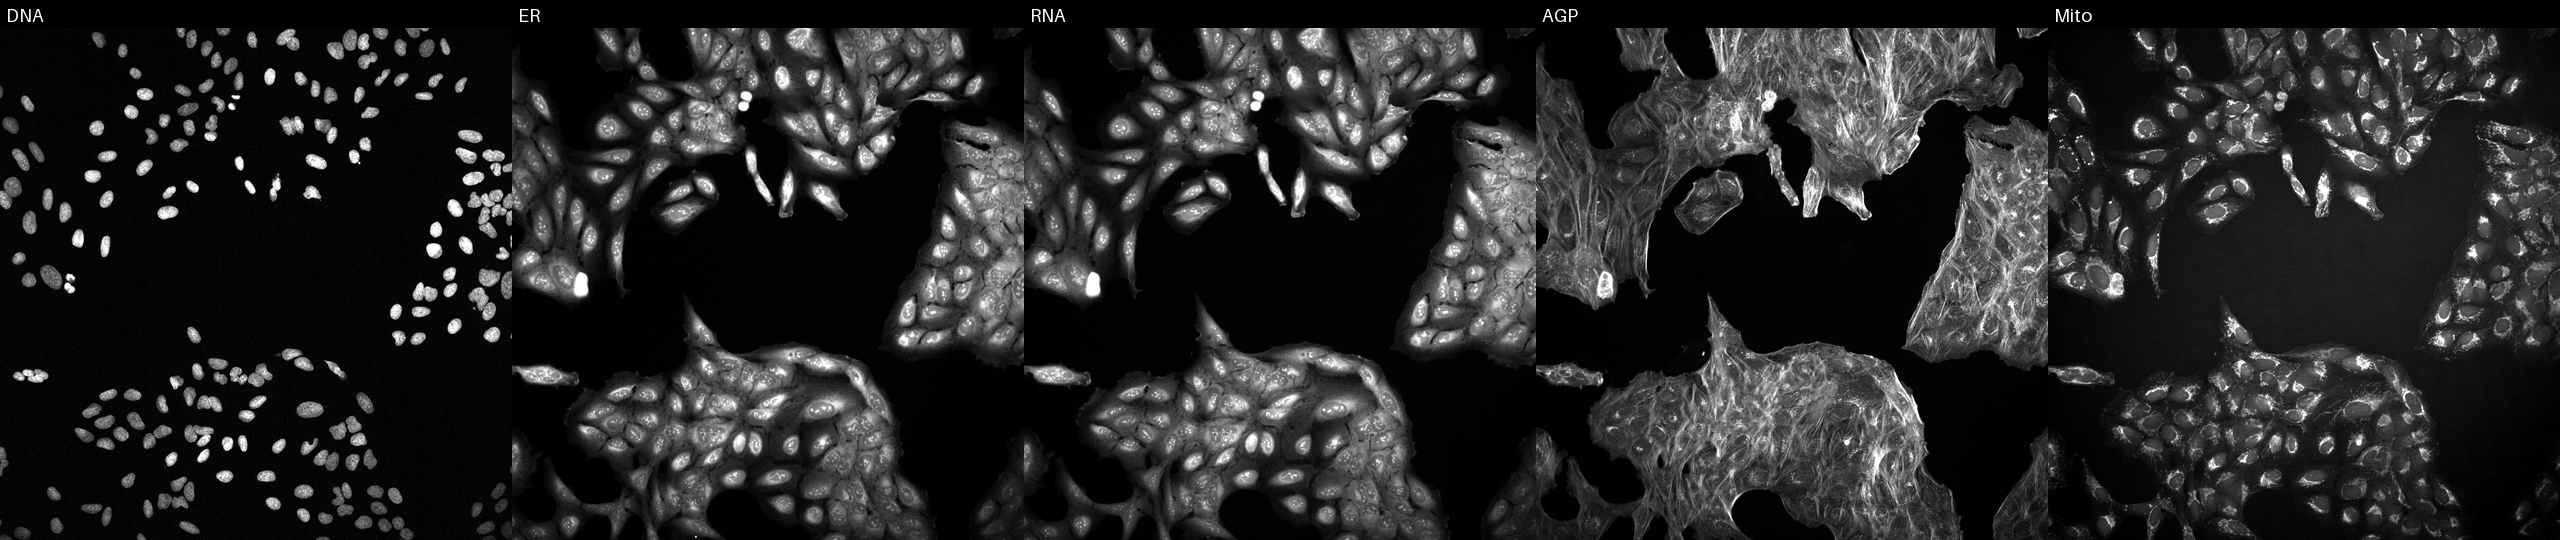
Five-channel Cell Painting image of U2OS cells with an unidentified perturbation (not annotated in JUMP metadata). Panels show, left to right, DNA (nuclei); ER (endoplasmic reticulum); RNA (nucleoli and cytoplasmic RNA); AGP (actin cytoskeleton, Golgi, and plasma membrane); Mito (mitochondria).